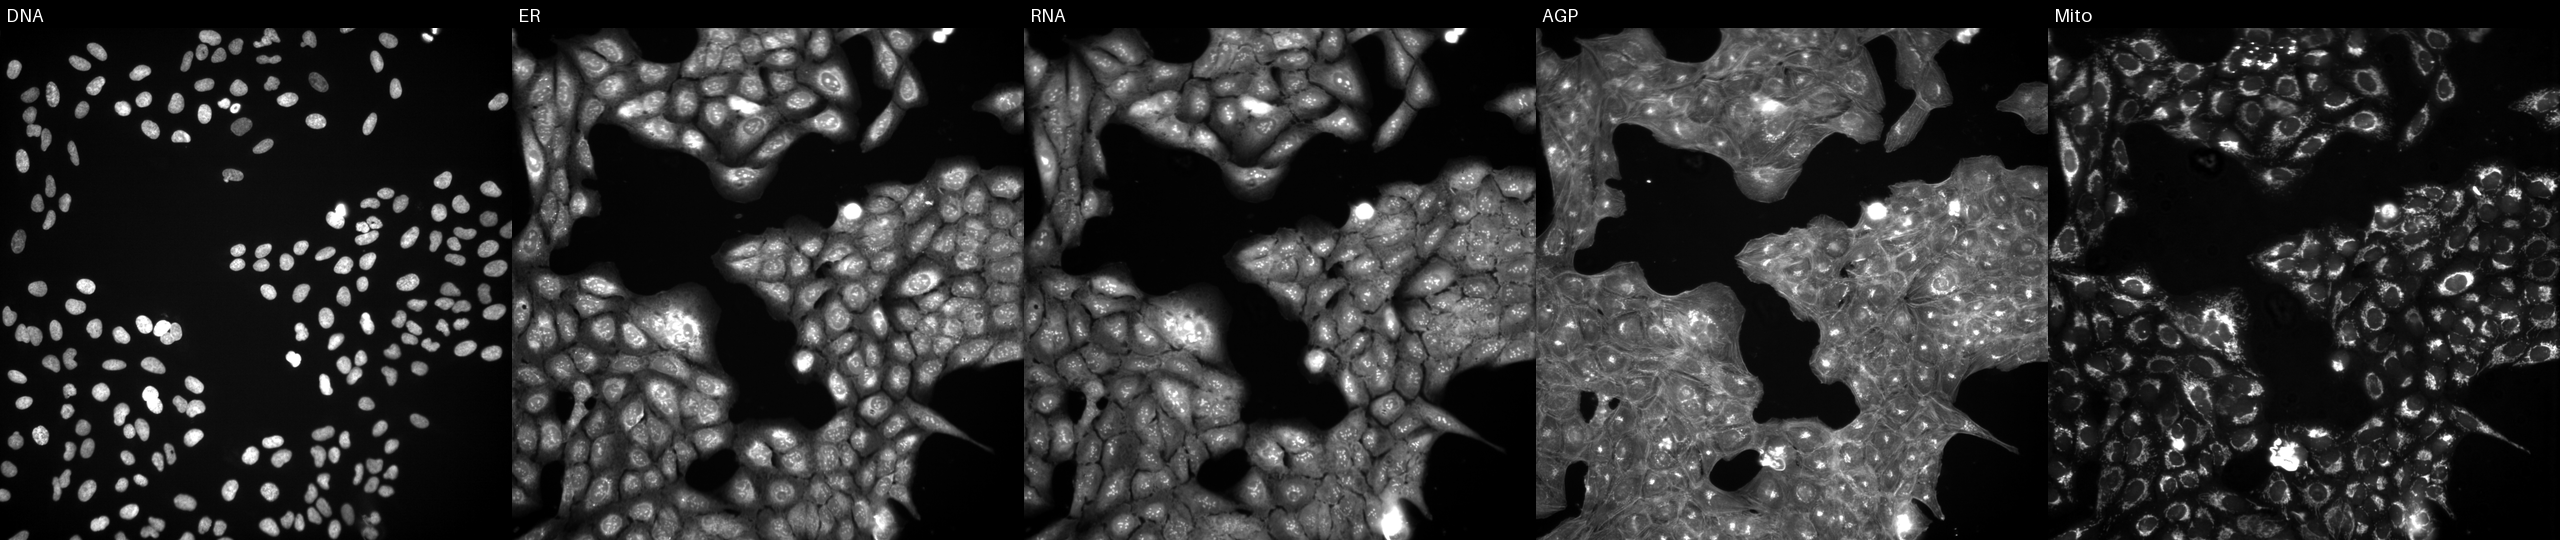
High-content fluorescence microscopy (Cell Painting). Cell line: U2OS. Perturbation: perturbed with a small-molecule compound (InChIKey HGVDHZBSSITLCT-UHFFFAOYSA-N). Channels (left→right): DNA, ER, RNA, AGP, and Mito. Source 3, plate JCPQC051, well E07.